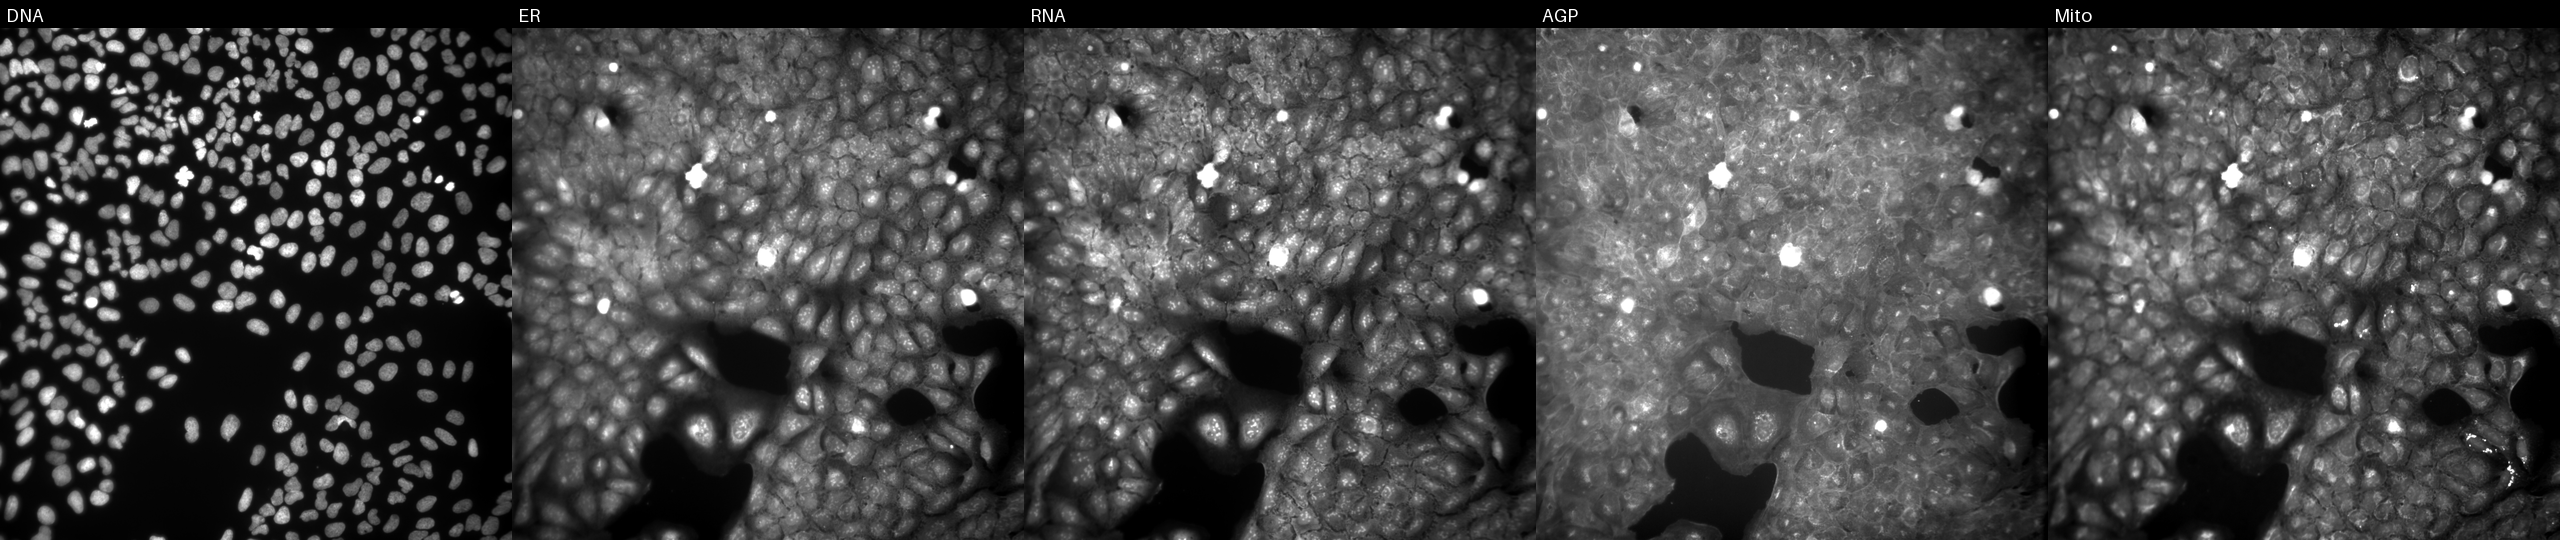
This image strip shows the five Cell Painting channels for a single field of U2OS cells treated with DMSO vehicle only (negative control) (JUMP id JCP2022_033924). Channels (left→right): DNA, ER, RNA, AGP, and Mito.